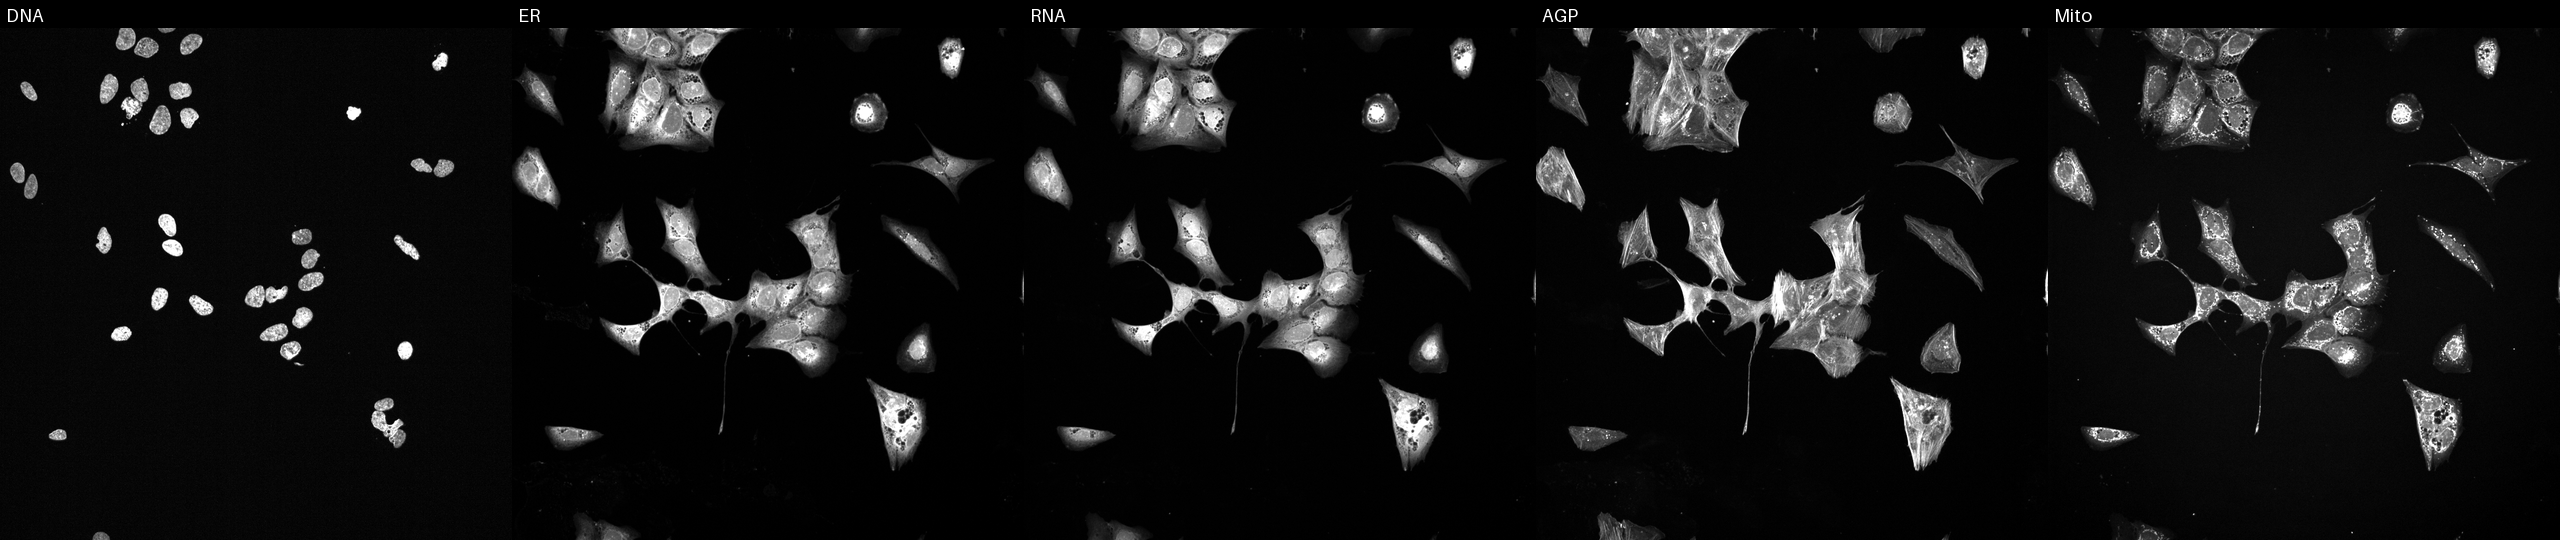
JUMP Cell Painting — TARGET2 plate. U2OS cells treated with a small-molecule compound (InChIKey XLSYZSRXVVCHLS-UHFFFAOYSA-N) (JUMP id JCP2022_104437). From left to right: DNA (nuclei); ER (endoplasmic reticulum); RNA (nucleoli and cytoplasmic RNA); AGP (actin cytoskeleton, Golgi, and plasma membrane); Mito (mitochondria).